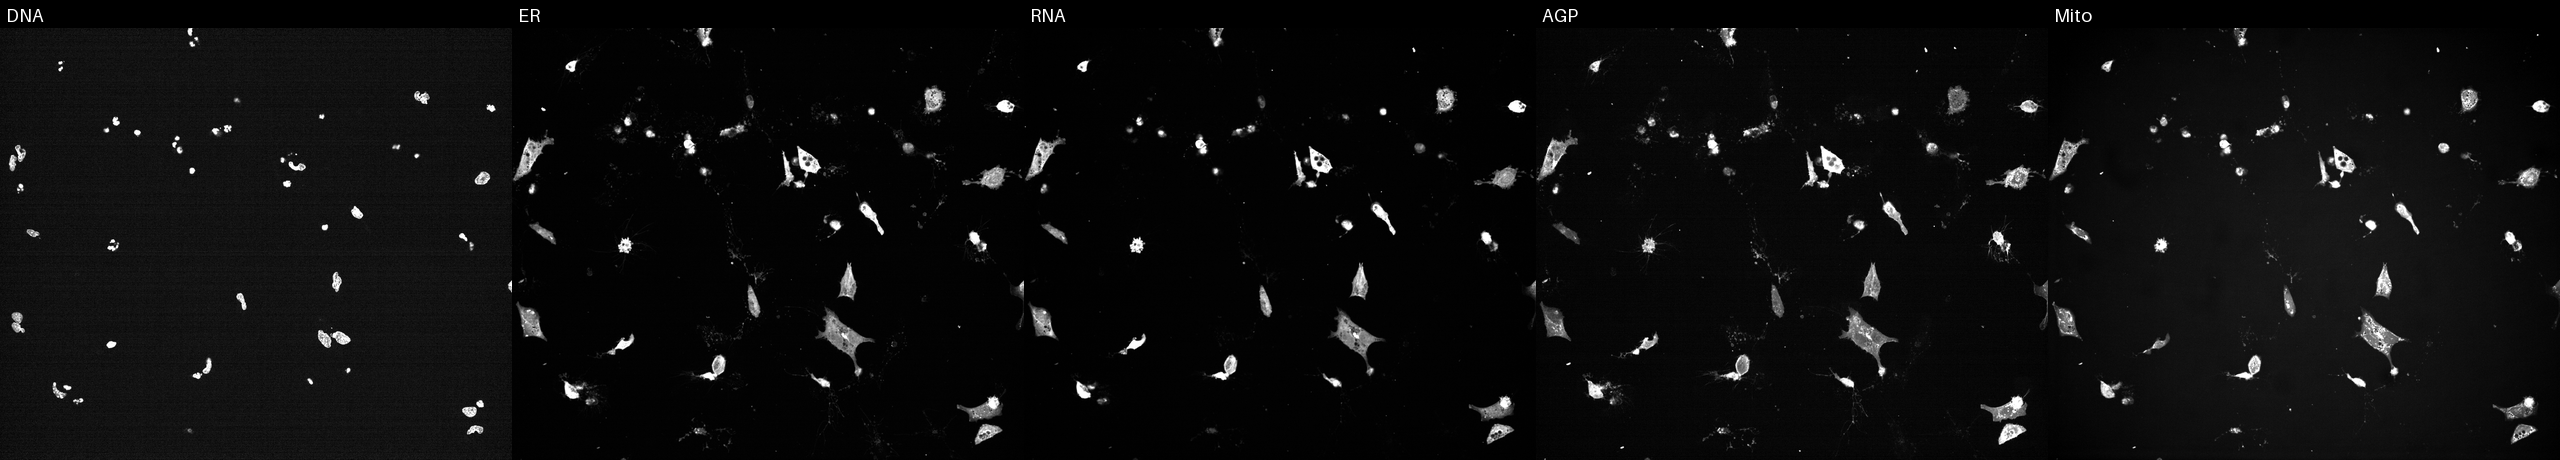
Five-channel Cell Painting image of U2OS cells perturbed with a small-molecule compound (InChIKey VXBAJLGYBMTJCY-UHFFFAOYSA-N) (JUMP id JCP2022_096865). The five panels, left to right, show DNA, ER, RNA, AGP, and Mito.